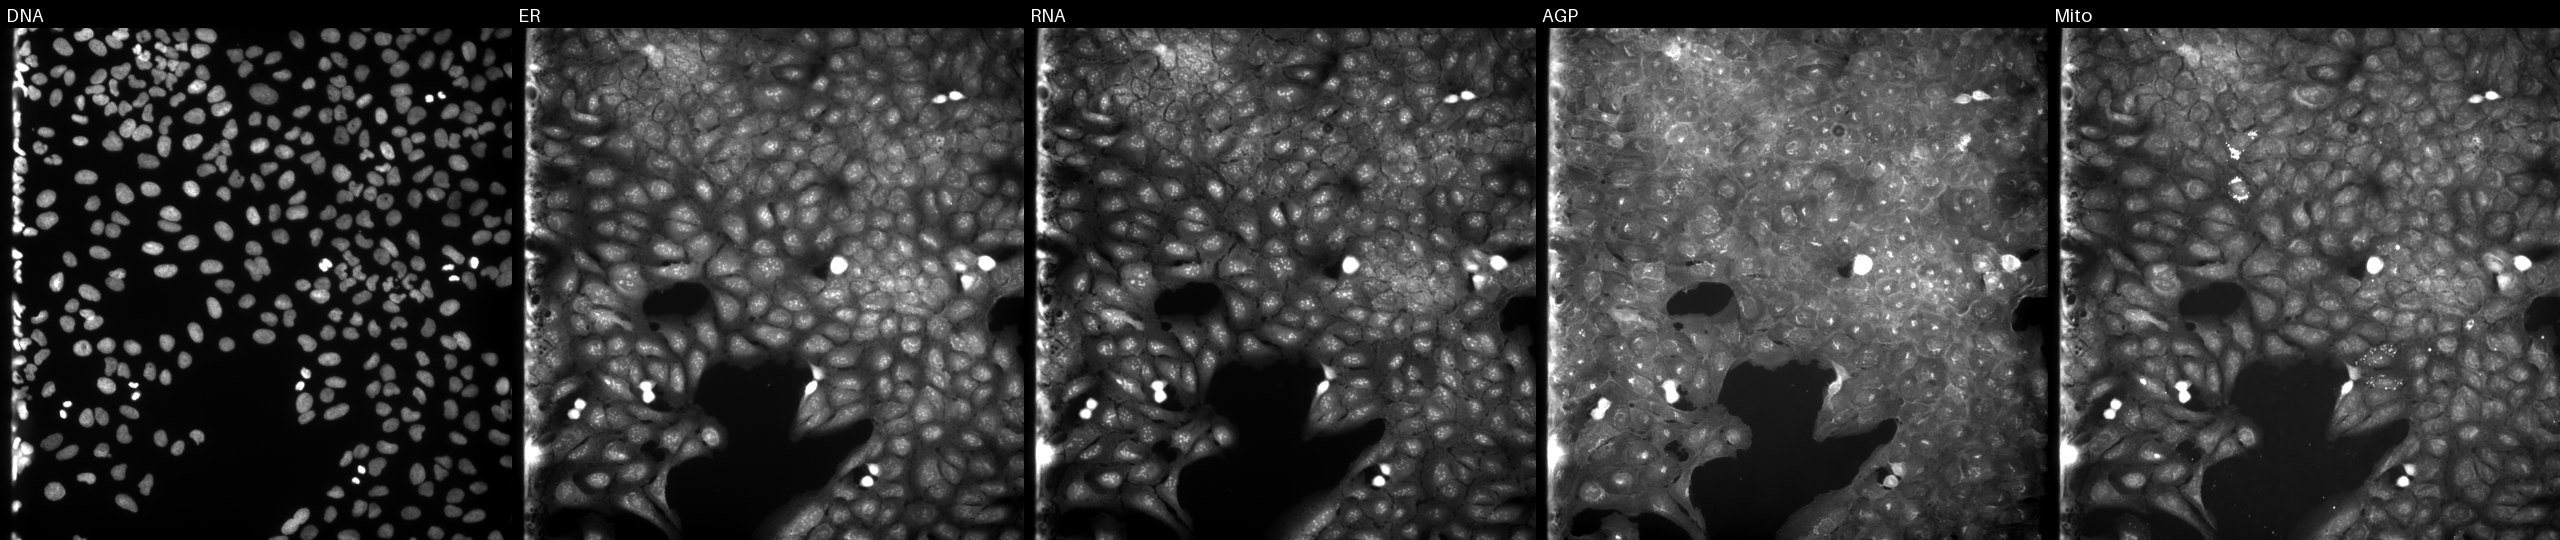
U2OS cells, Cell Painting assay, exposed to a small-molecule compound (InChIKey JUOZFQFRLAKATR-UHFFFAOYSA-N). Panels show, left to right, DNA (nuclei); ER (endoplasmic reticulum); RNA (nucleoli and cytoplasmic RNA); AGP (actin cytoskeleton, Golgi, and plasma membrane); Mito (mitochondria). Each panel is percentile-stretched 16-bit fluorescence.